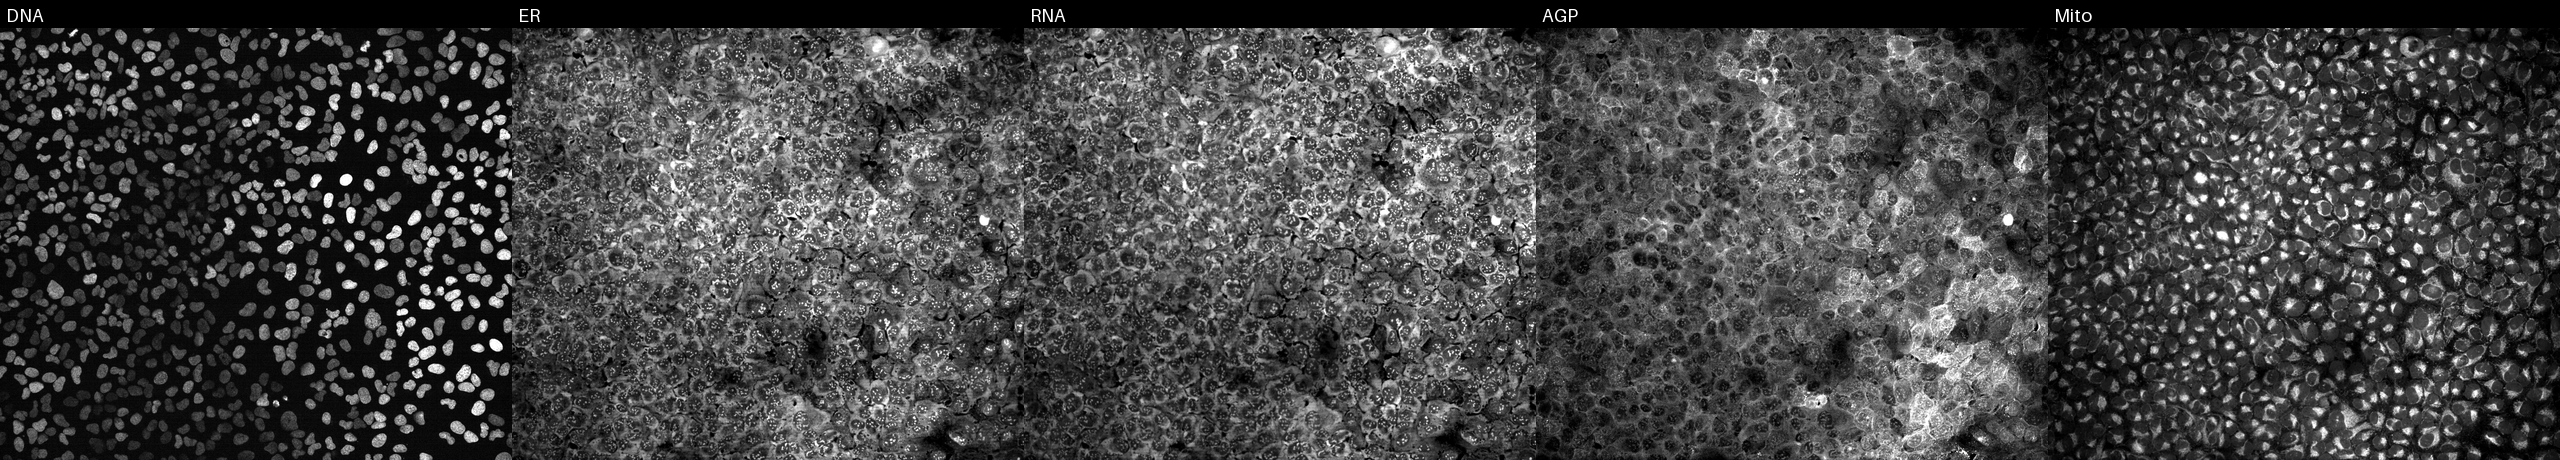
High-content fluorescence microscopy (Cell Painting). Cell line: U2OS. Perturbation: with no CRISPR guide (negative control). The five panels, left to right, show Hoechst 33342, concanavalin A, SYTO 14, phalloidin and WGA, MitoTracker. Source 13, plate CP-CC9-R4-04, well H02.